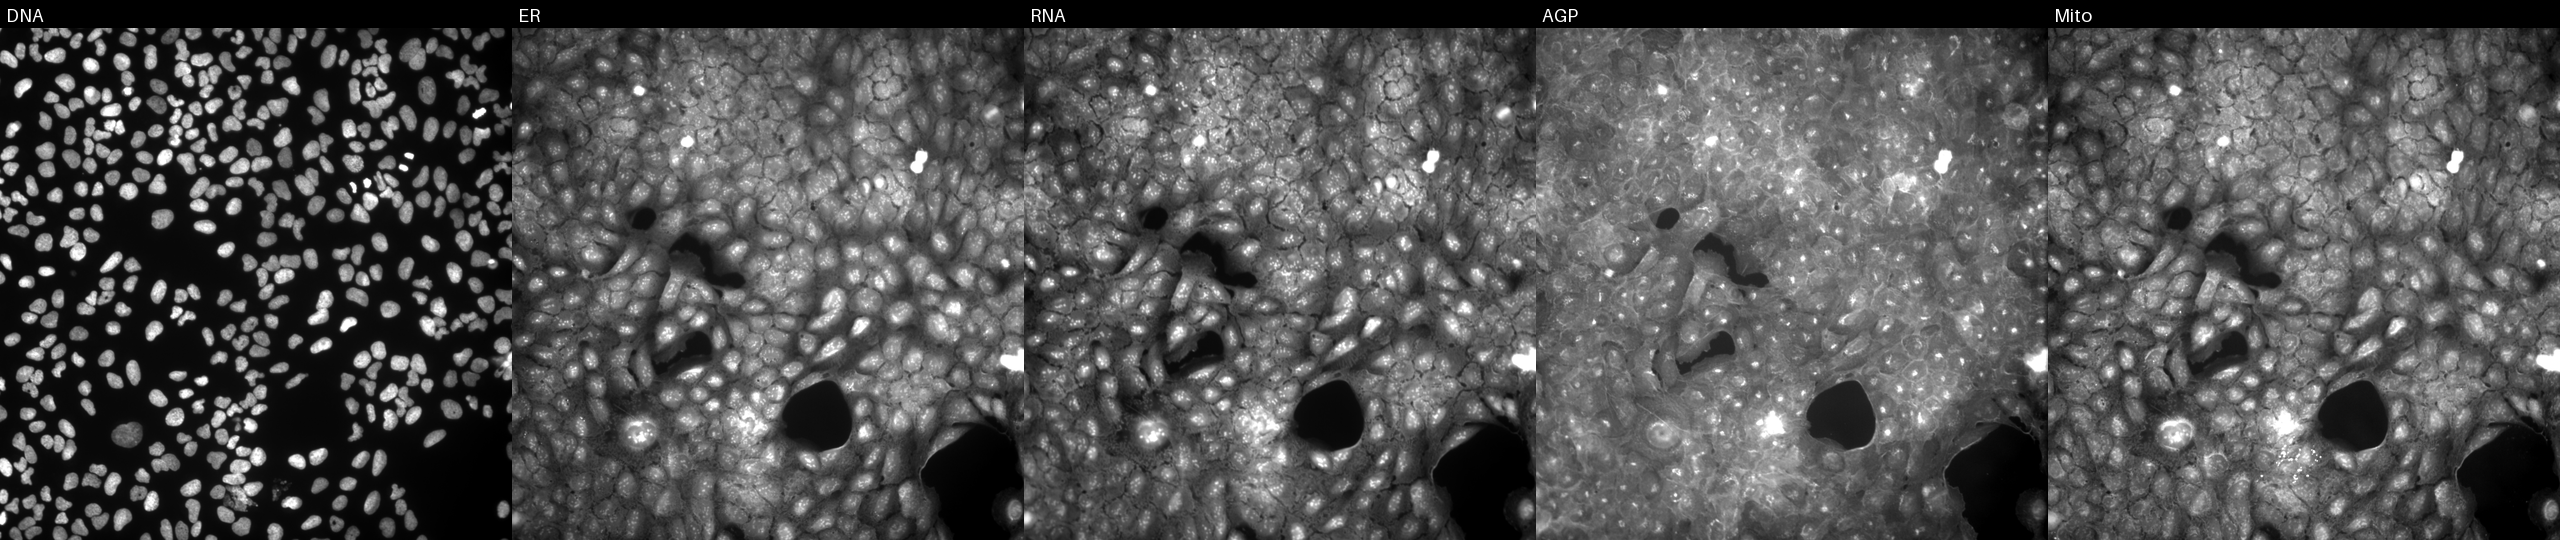
The five panels, left to right, show Hoechst 33342, concanavalin A, SYTO 14, phalloidin and WGA, MitoTracker. U2OS osteosarcoma cells exposed to DMSO alone as a negative control (JUMP id JCP2022_033924). Cell Painting assay, JUMP-CP dataset. Source 9, plate GR00003381, well P23.